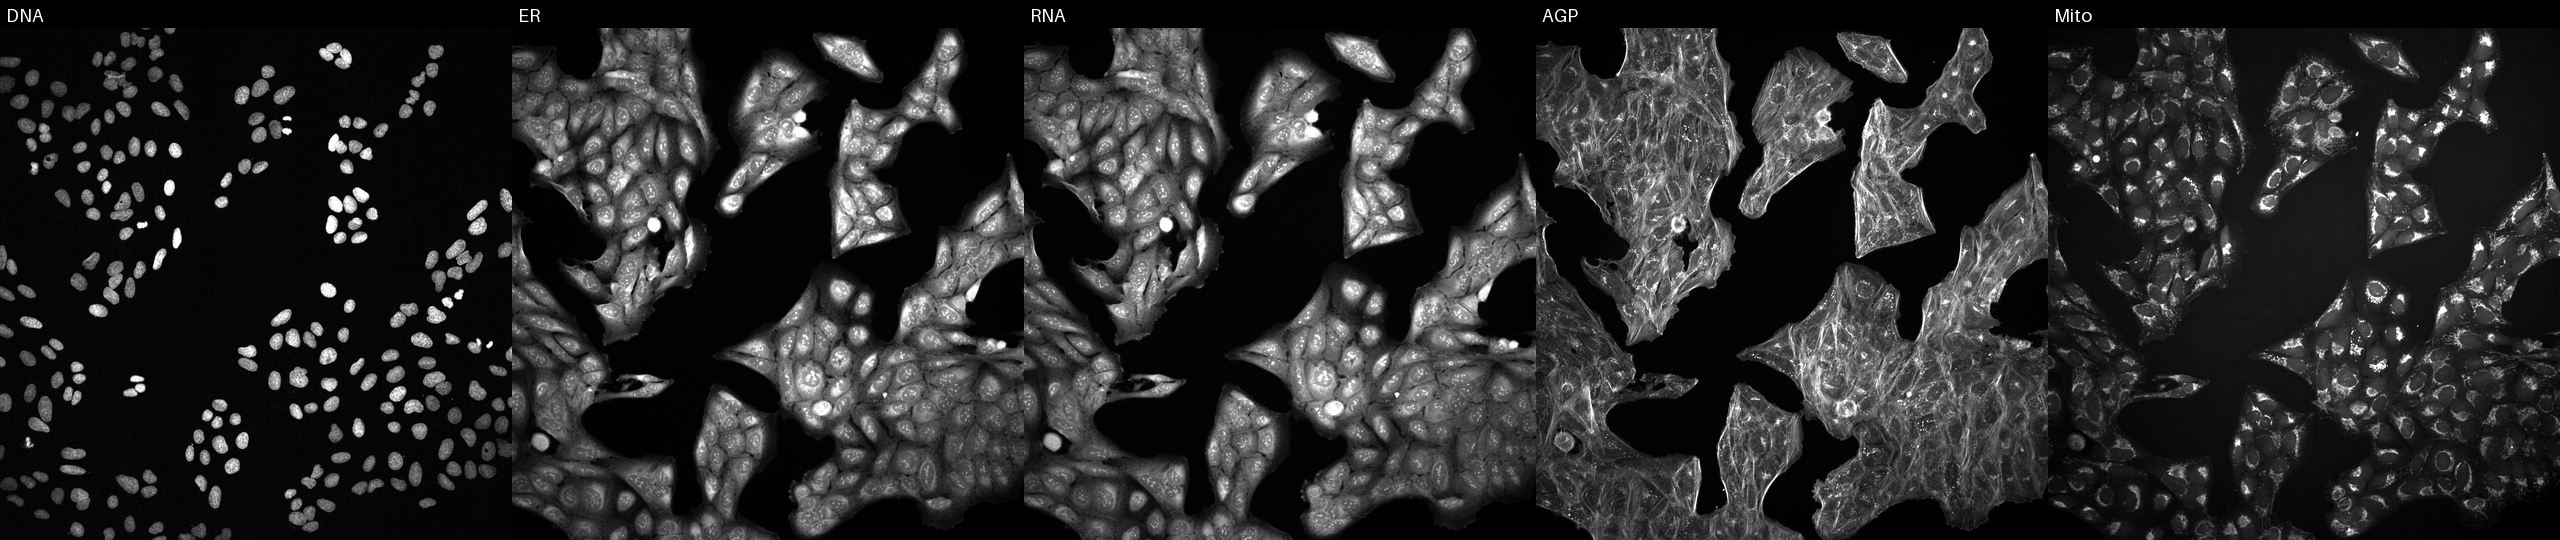
Five-channel Cell Painting image of U2OS cells exposed to a small-molecule compound (InChIKey UIEATEWHFDRYRU-UHFFFAOYSA-N) (JUMP id JCP2022_089383). Channels (left→right): DNA (nuclei); ER (endoplasmic reticulum); RNA (nucleoli and cytoplasmic RNA); AGP (actin cytoskeleton, Golgi, and plasma membrane); Mito (mitochondria).